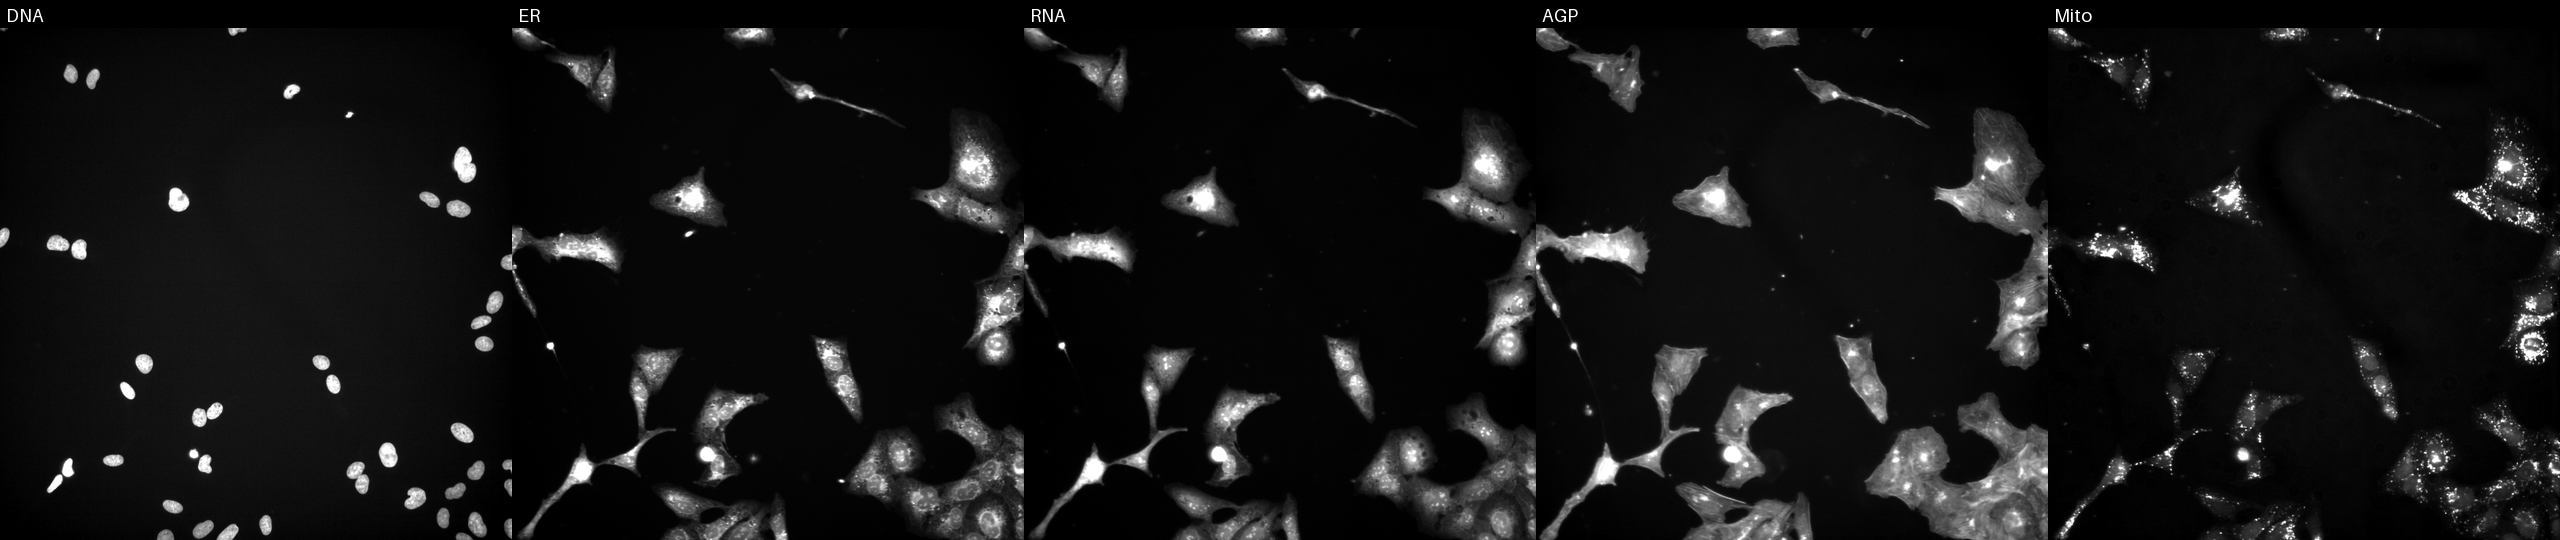
Five-channel Cell Painting image of U2OS cells exposed to a small-molecule compound. From left to right: DNA, ER, RNA, AGP, and Mito. Source 3, plate JCPQC053, well O13.